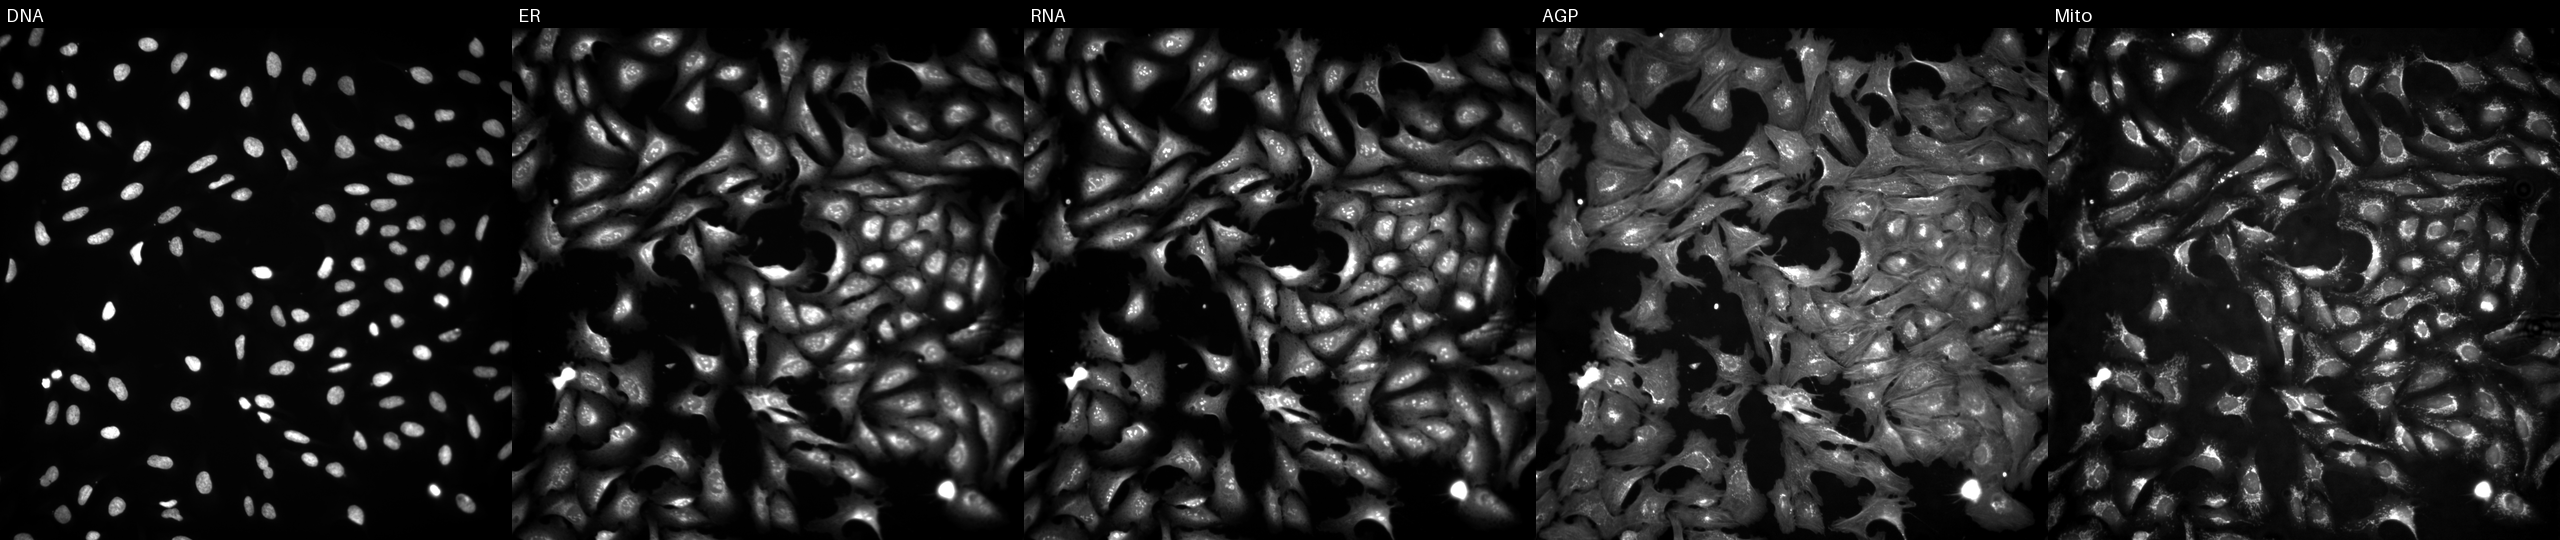
U2OS cells, Cell Painting assay, transduced with an ORF construct for RIPK2 (JUMP id JCP2022_913931). Panels show, left to right, DNA (nuclei); ER (endoplasmic reticulum); RNA (nucleoli and cytoplasmic RNA); AGP (actin cytoskeleton, Golgi, and plasma membrane); Mito (mitochondria). Each panel is percentile-stretched 16-bit fluorescence.